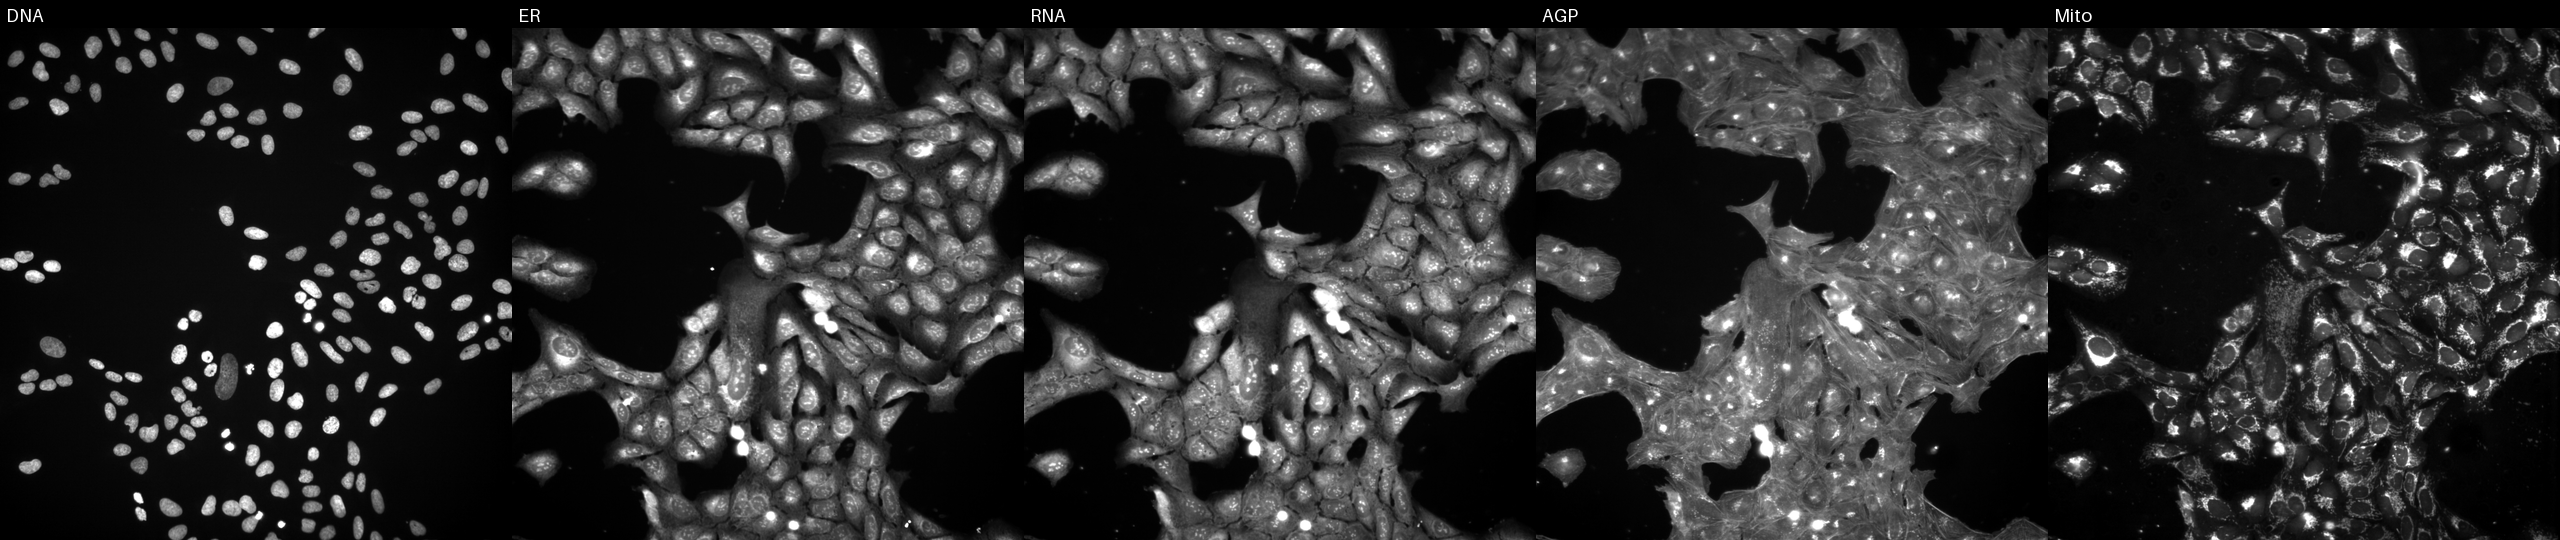
JUMP Cell Painting — COMPOUND plate. U2OS cells perturbed with a small-molecule compound (JUMP id JCP2022_104106). From left to right: Hoechst 33342, concanavalin A, SYTO 14, phalloidin and WGA, MitoTracker. Source 3, plate BR5867a3, well F16.